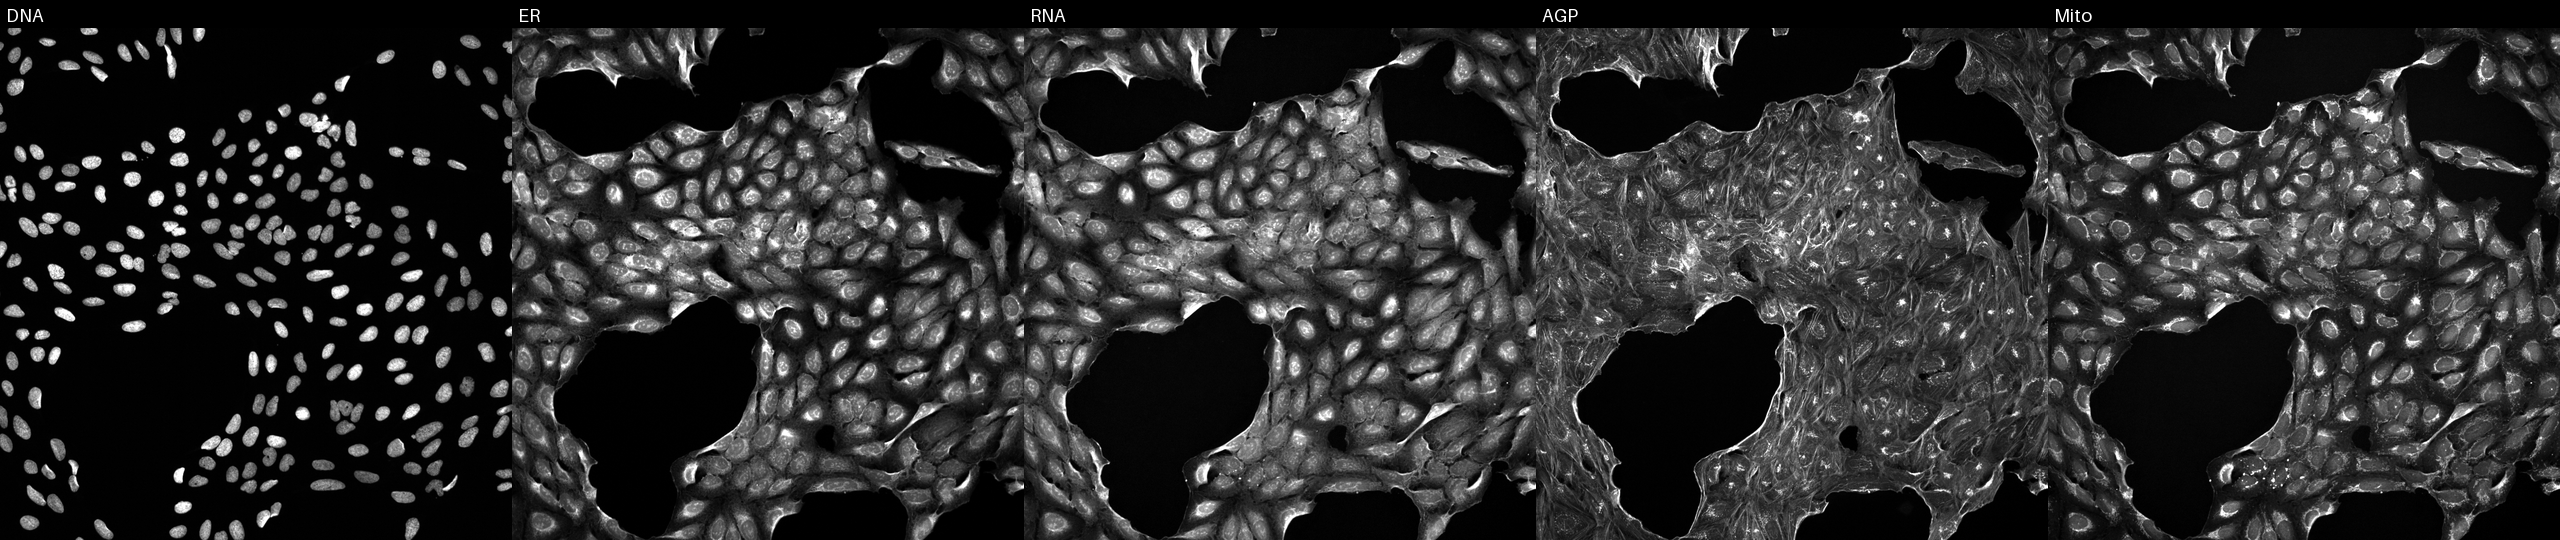
High-content fluorescence microscopy (Cell Painting). Cell line: U2OS. Perturbation: treated with dexamethasone (positive-control compound) (JUMP id JCP2022_025848). Panels show, left to right, DNA, ER, RNA, AGP, and Mito.